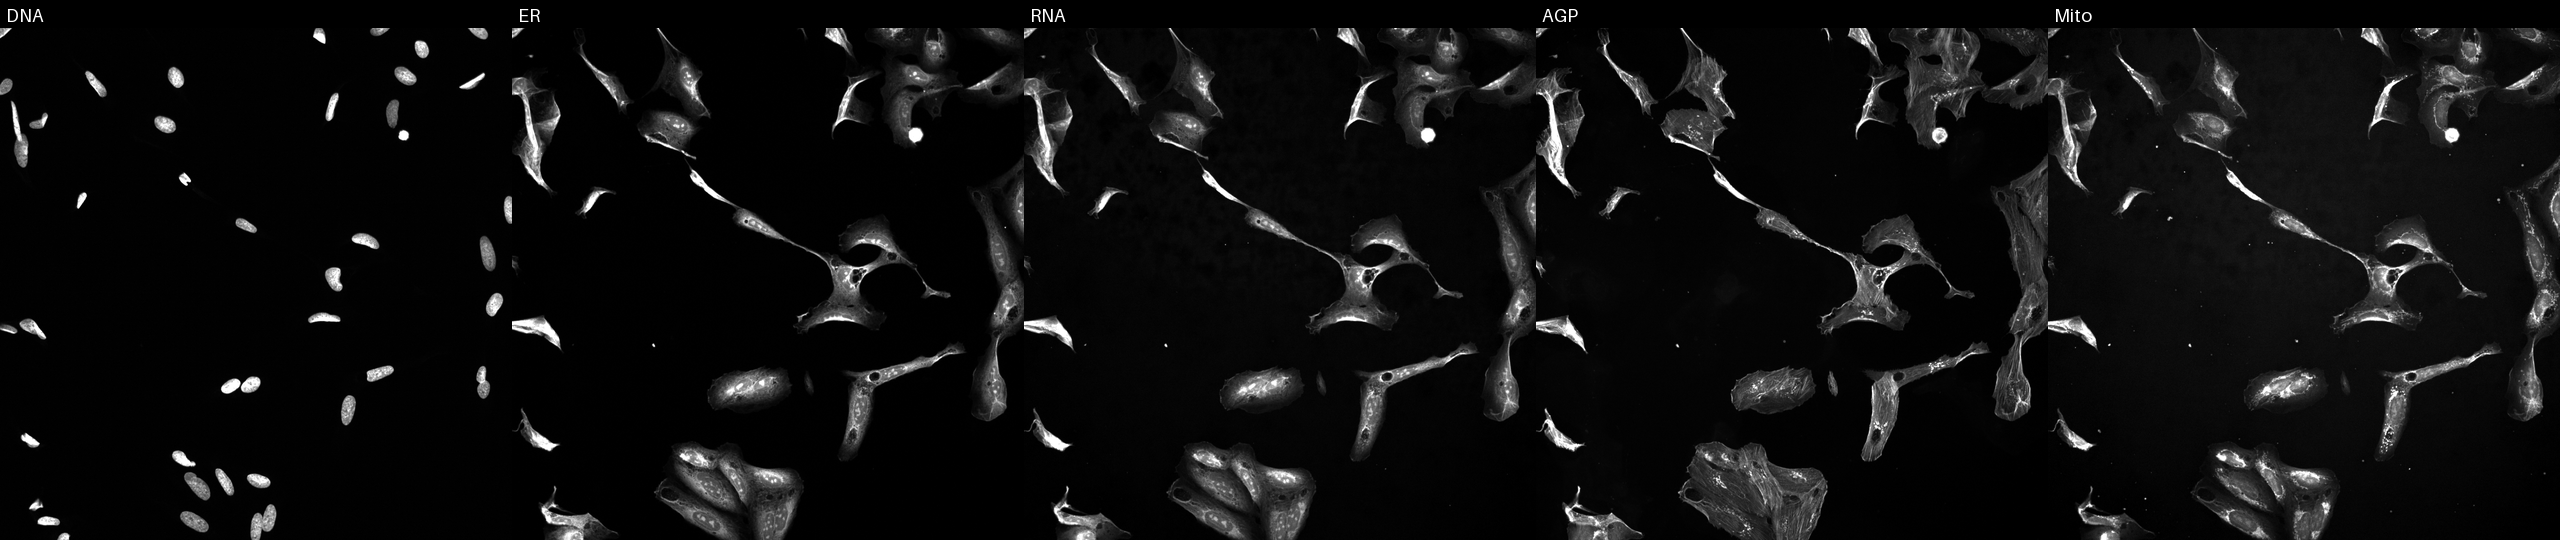
High-content fluorescence microscopy (Cell Painting). Cell line: U2OS. Perturbation: treated with a small-molecule compound (InChIKey MNYJJHBAEYKXEG-UHFFFAOYSA-N). Panels show, left to right, DNA, ER, RNA, AGP, and Mito.